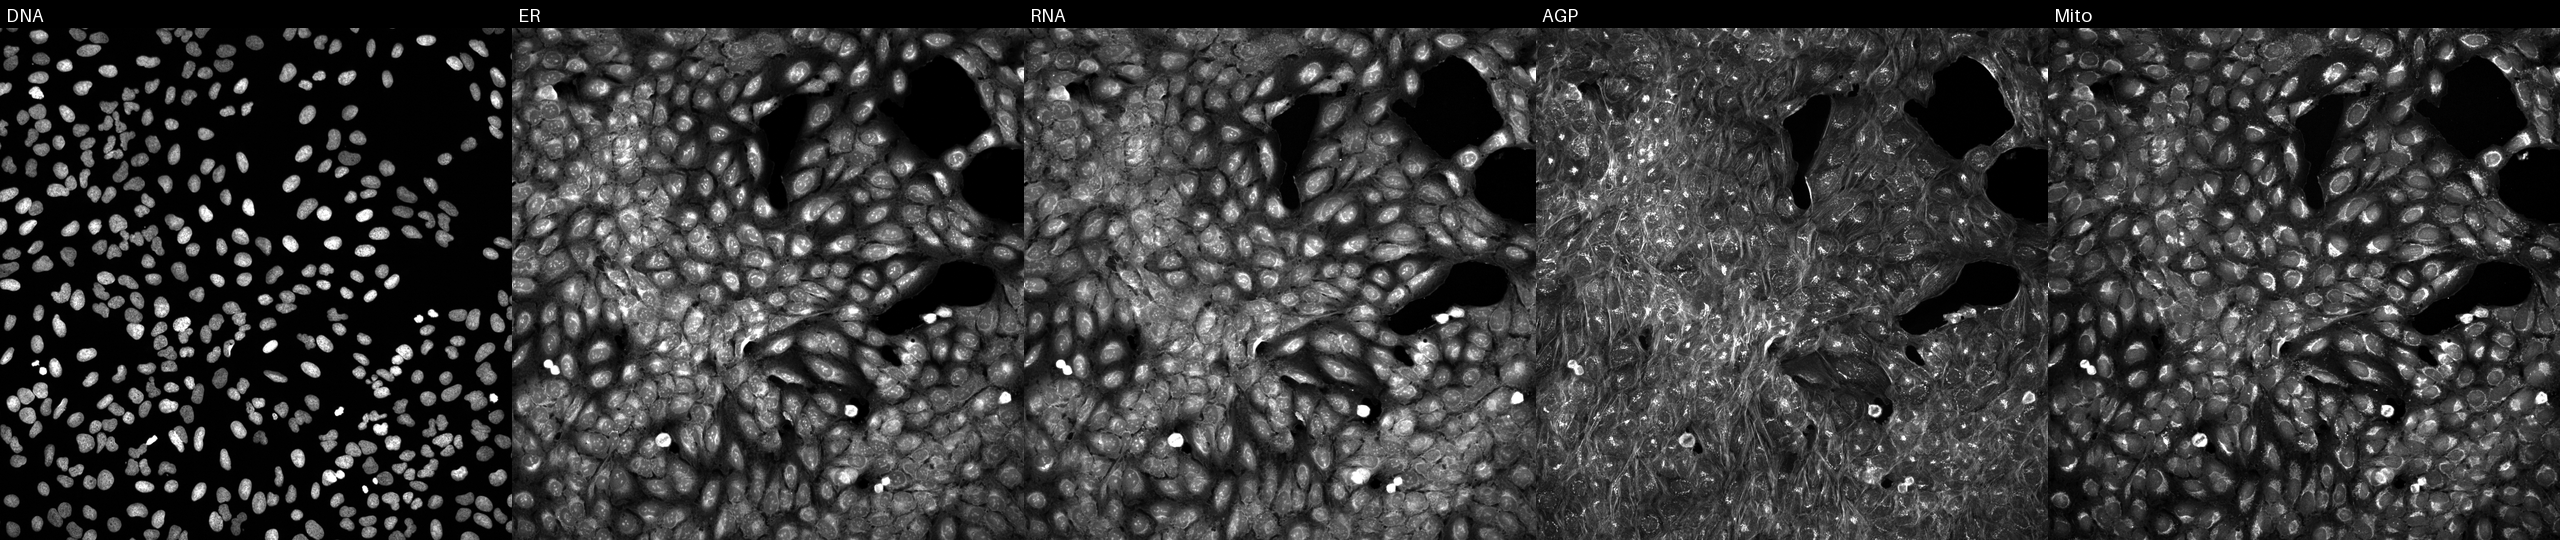
Panels show, left to right, Hoechst 33342, concanavalin A, SYTO 14, phalloidin and WGA, MitoTracker. U2OS osteosarcoma cells exposed to the positive-control compound aloxistatin (JUMP id JCP2022_085227). Cell Painting assay, JUMP-CP dataset.